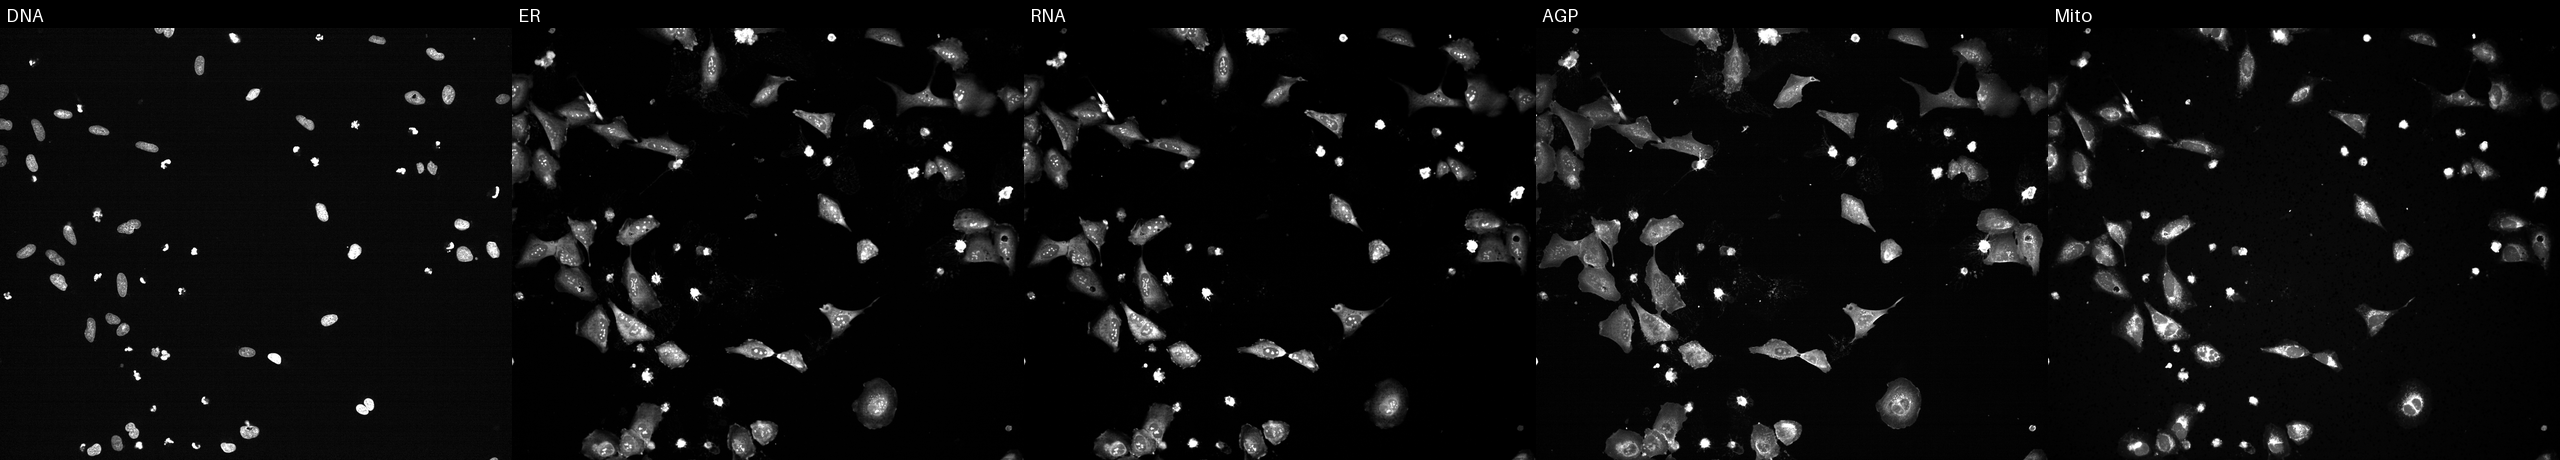
High-content fluorescence microscopy (Cell Painting). Cell line: U2OS. Perturbation: treated with TC-S-7004 (positive-control compound). Panels show, left to right, DNA, ER, RNA, AGP, and Mito. Source 13, plate CP-CC9-R6-19, well H01.